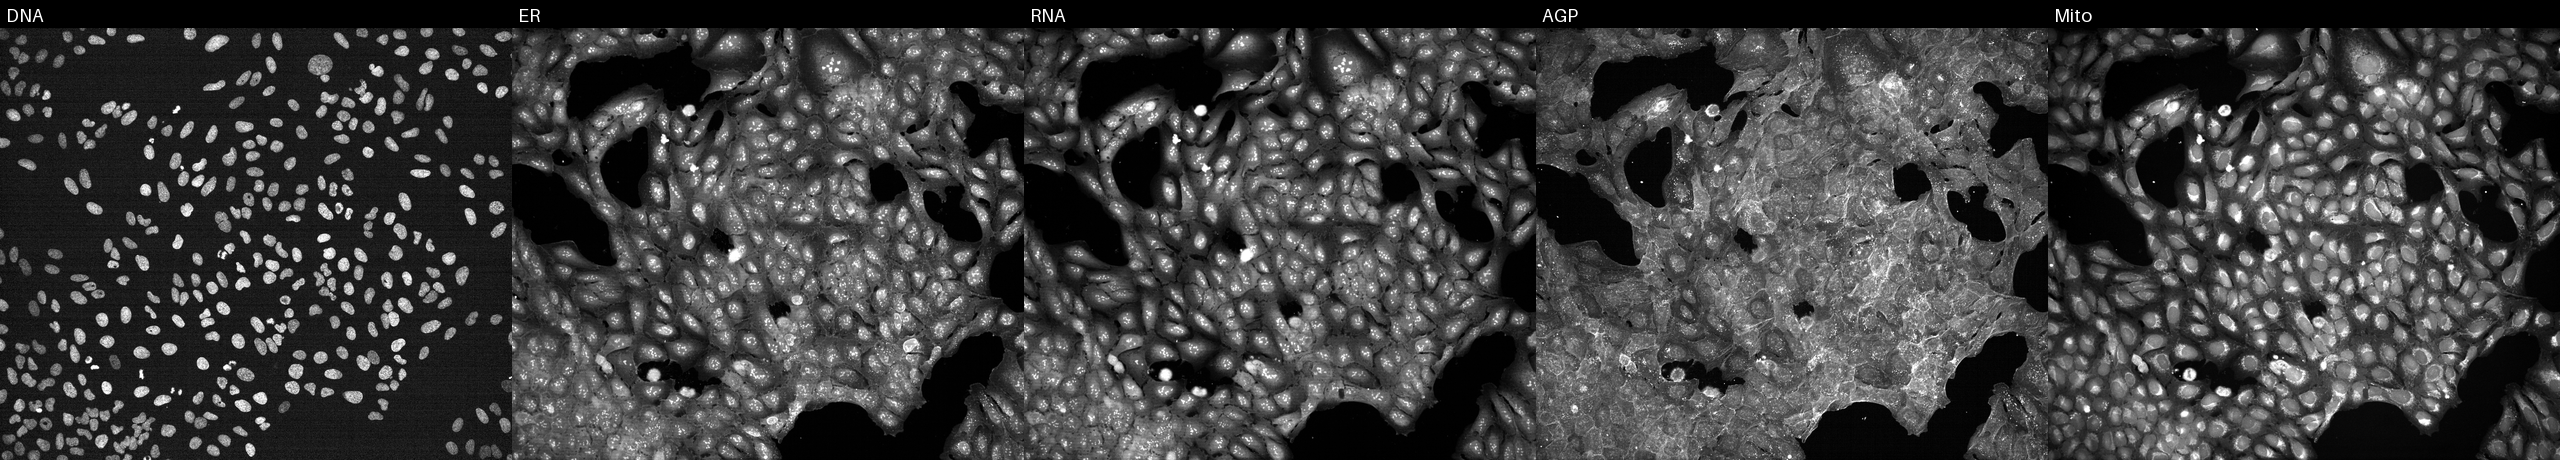
High-content fluorescence microscopy (Cell Painting). Cell line: U2OS. Perturbation: exposed to a small-molecule compound (InChIKey FHPOTBQOUBMMCI-UHFFFAOYSA-N) [SMILES: FCc1ccc(OCCOc2ccc(Cl)cc2Cl)c(Cl)n1] (JUMP id JCP2022_020718). From left to right: DNA (nuclei); ER (endoplasmic reticulum); RNA (nucleoli and cytoplasmic RNA); AGP (actin cytoskeleton, Golgi, and plasma membrane); Mito (mitochondria).